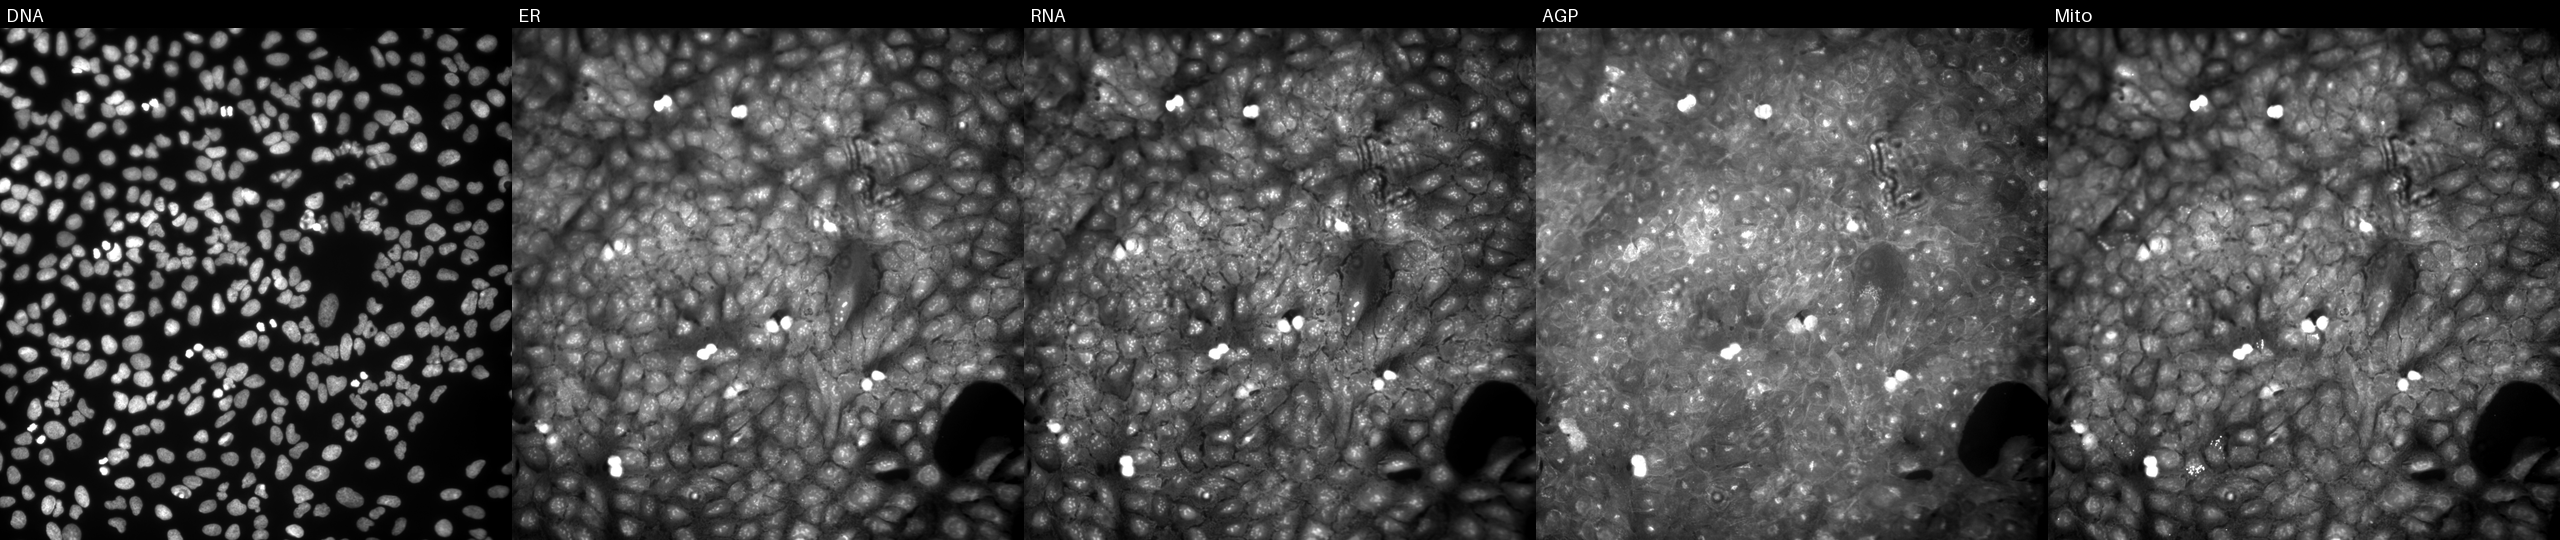
JUMP Cell Painting — COMPOUND plate. U2OS cells exposed to a small-molecule compound [SMILES: Cc1n[nH]c(SCc2ccc([N+](=O)[O-])cc2)nc1=O] (JUMP id JCP2022_069017). From left to right: DNA, ER, RNA, AGP, and Mito.